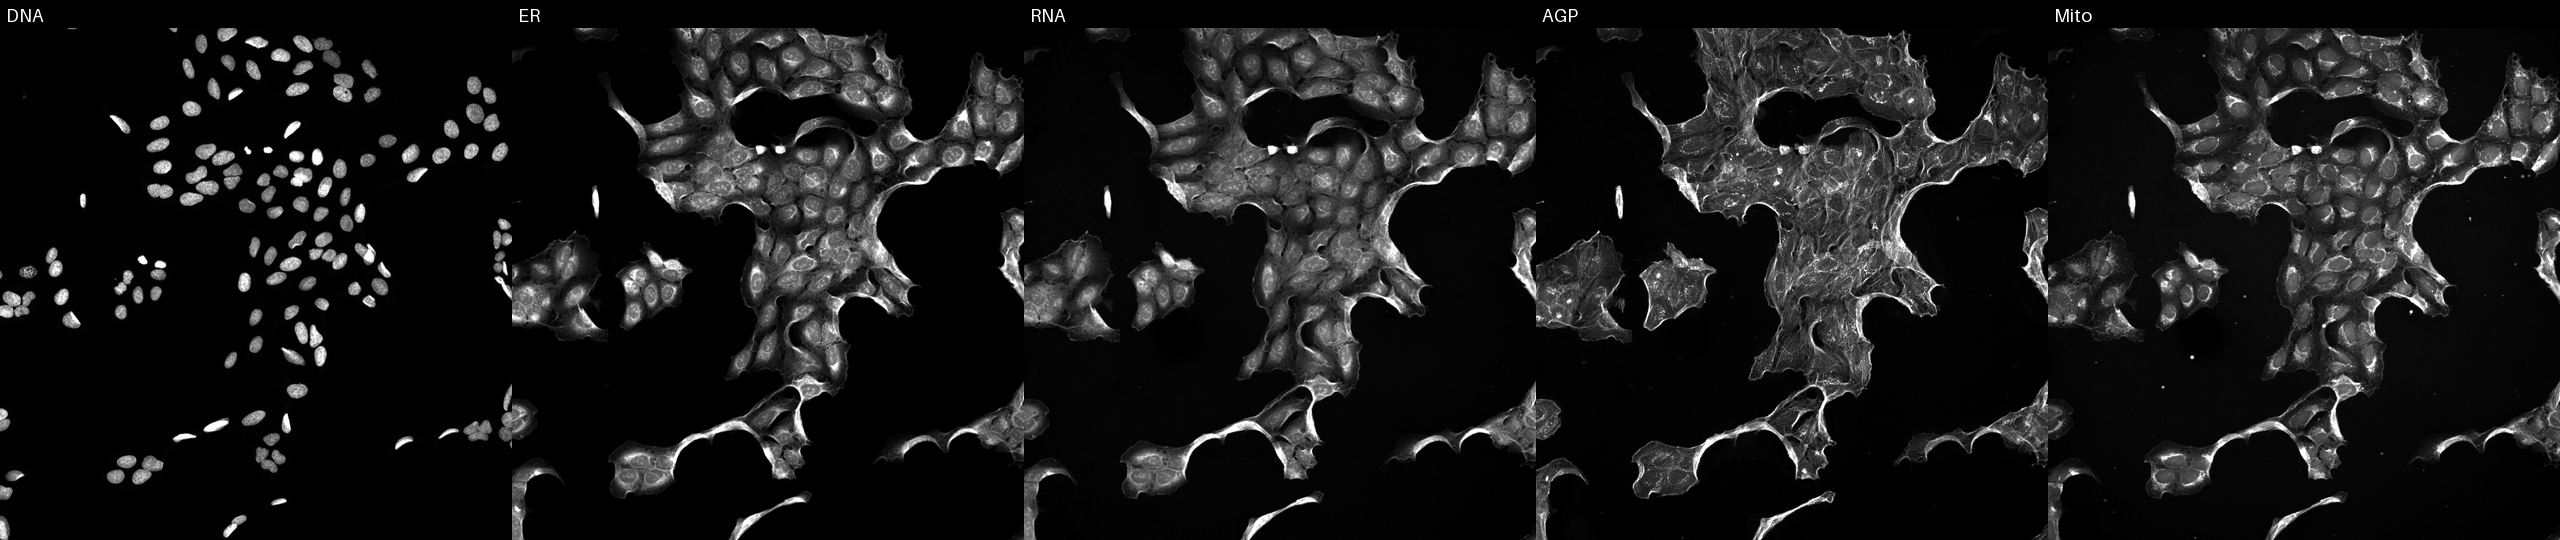
Panels show, left to right, DNA (nuclei); ER (endoplasmic reticulum); RNA (nucleoli and cytoplasmic RNA); AGP (actin cytoskeleton, Golgi, and plasma membrane); Mito (mitochondria). U2OS osteosarcoma cells exposed to a small-molecule compound (InChIKey BBDGBGOVJPEFBT-UHFFFAOYSA-N). Cell Painting assay, JUMP-CP dataset.